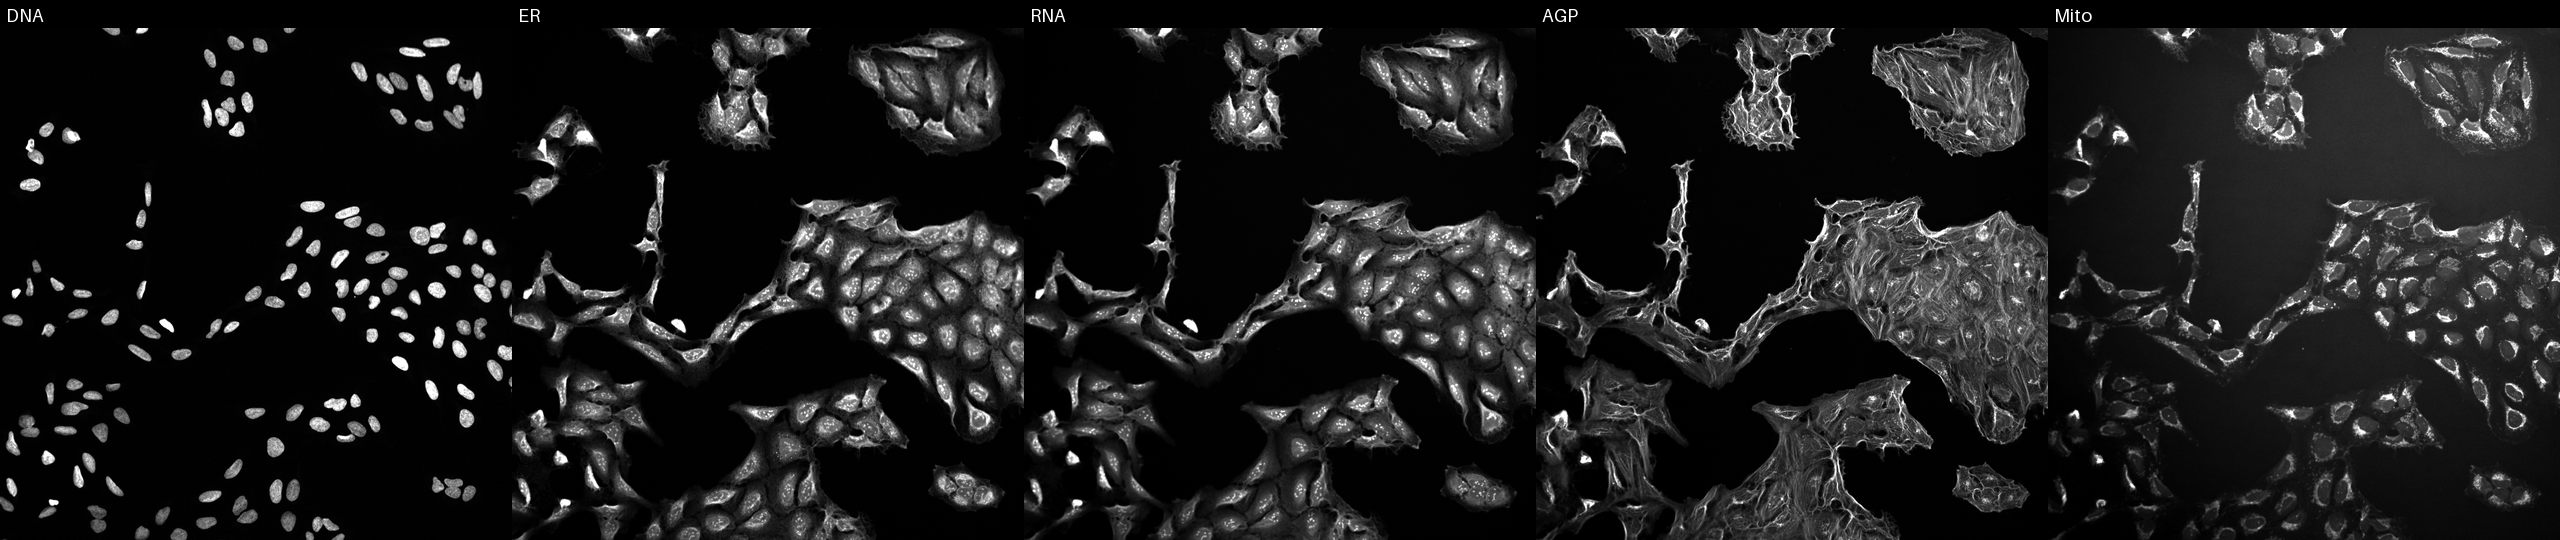
JUMP Cell Painting — TARGET2 plate. U2OS cells exposed to DMSO alone as a negative control (JUMP id JCP2022_033924). Panels show, left to right, DNA, ER, RNA, AGP, and Mito.